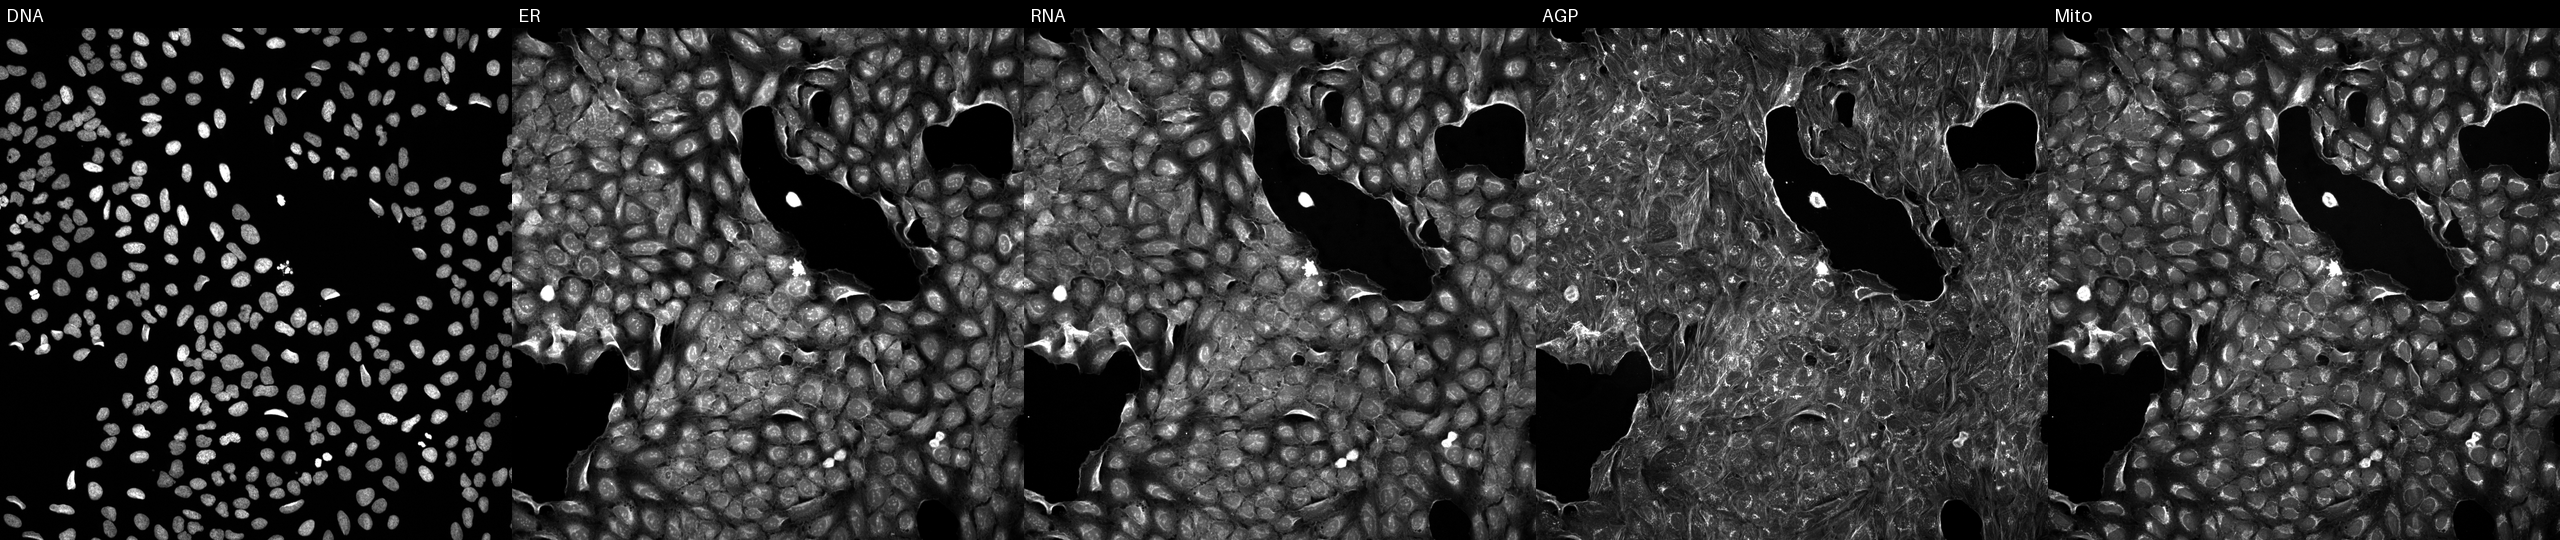
High-content fluorescence microscopy (Cell Painting). Cell line: U2OS. Perturbation: exposed to a small-molecule compound (InChIKey IJKRGTJXBIRPOV-UHFFFAOYSA-N). From left to right: DNA (nuclei); ER (endoplasmic reticulum); RNA (nucleoli and cytoplasmic RNA); AGP (actin cytoskeleton, Golgi, and plasma membrane); Mito (mitochondria). Source 5, plate APTJUM106, well N13.